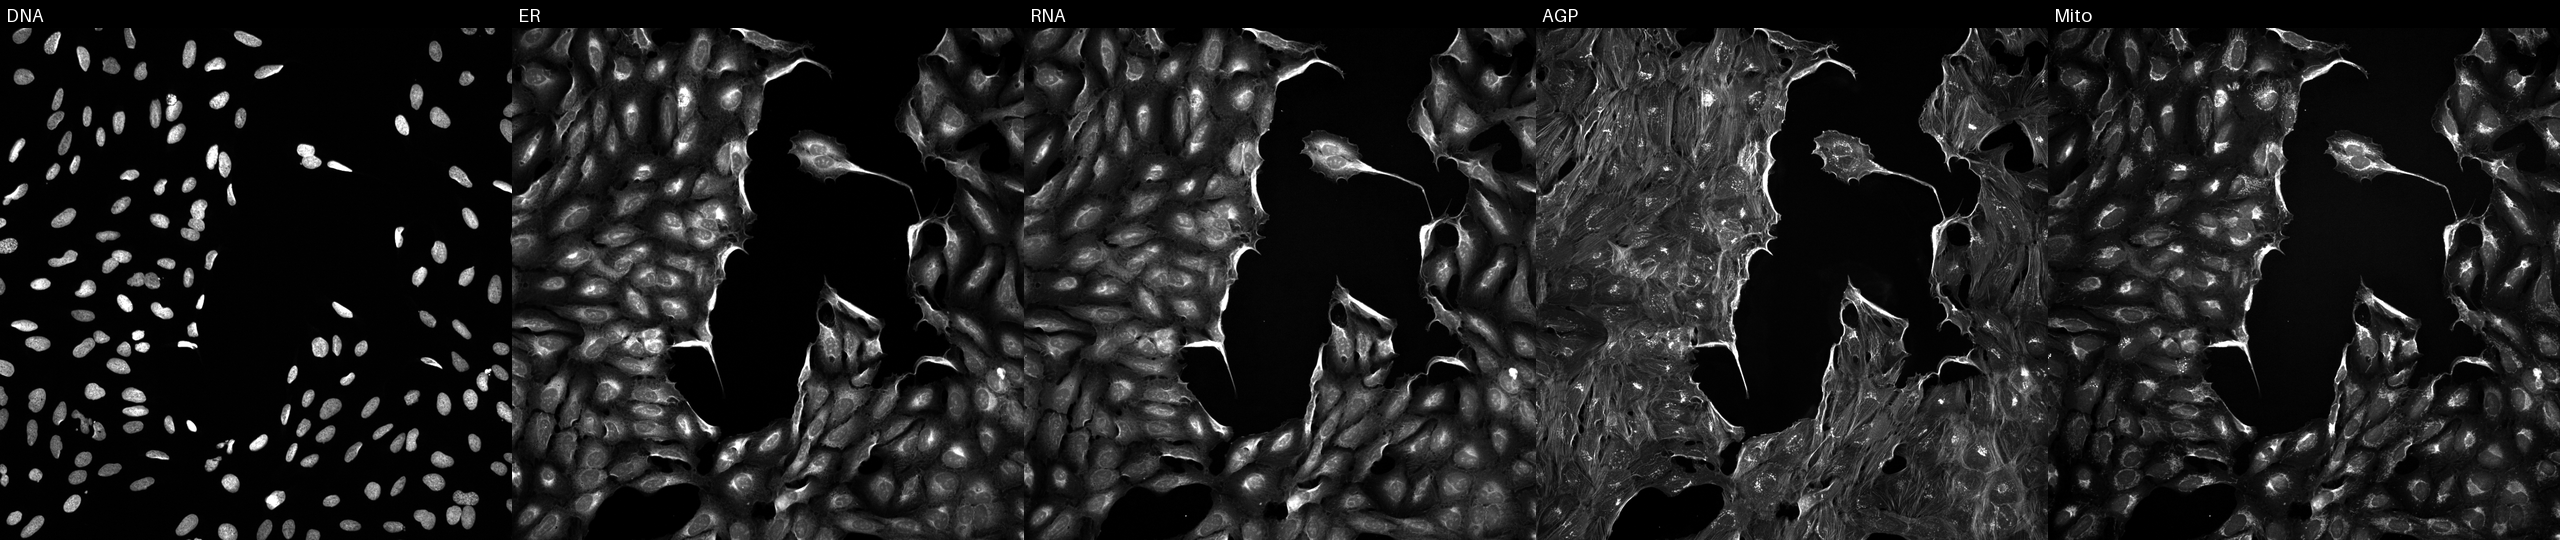
Five-channel Cell Painting image of U2OS cells treated with a small-molecule compound (InChIKey AYCPARAPKDAOEN-UHFFFAOYSA-N) (JUMP id JCP2022_004587). From left to right: DNA (nuclei); ER (endoplasmic reticulum); RNA (nucleoli and cytoplasmic RNA); AGP (actin cytoskeleton, Golgi, and plasma membrane); Mito (mitochondria).